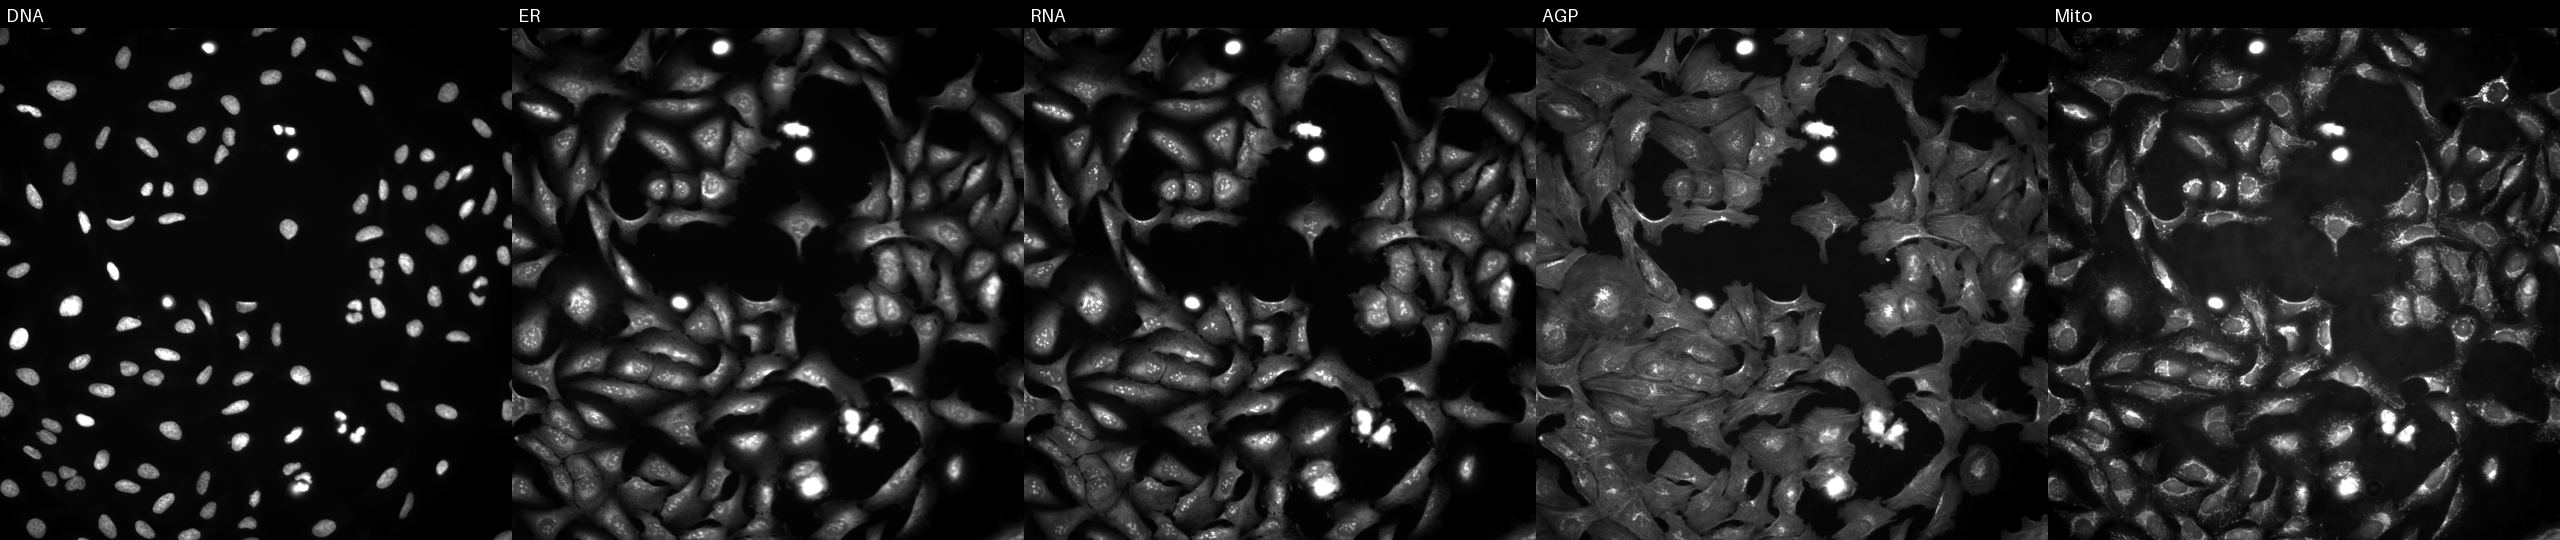
This image strip shows the five Cell Painting channels for a single field of U2OS cells overexpressing MND1 via ORF transduction (JUMP id JCP2022_904046). From left to right: DNA, ER, RNA, AGP, and Mito. Source 4, plate BR00124784, well J18.